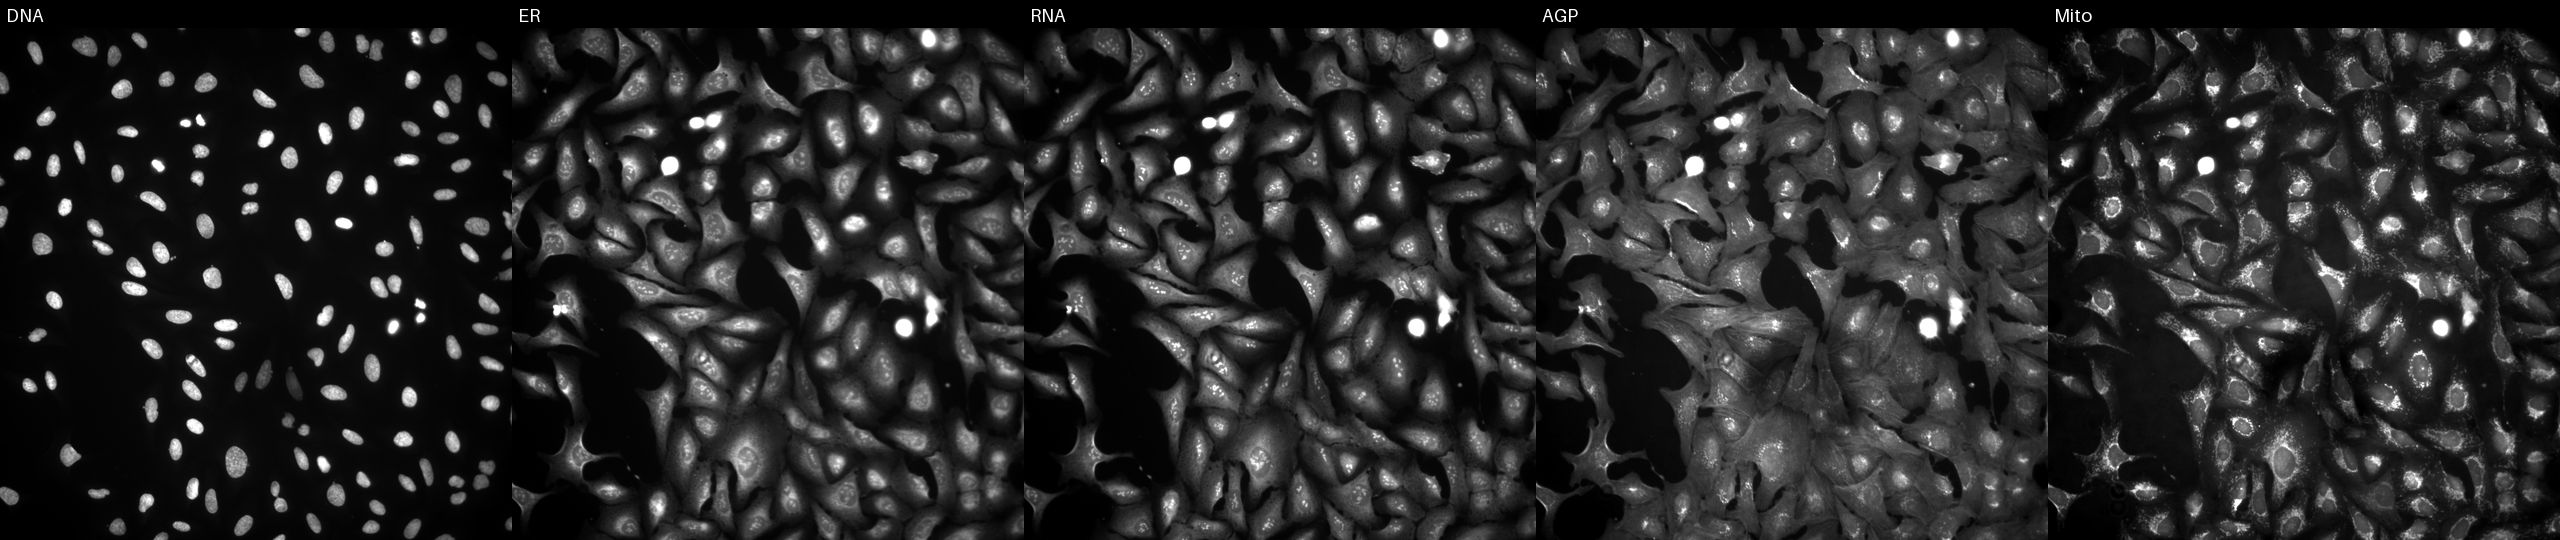
High-content fluorescence microscopy (Cell Painting). Cell line: U2OS. Perturbation: with MYLK2 overexpressed (ORF). Channels (left→right): Hoechst 33342, concanavalin A, SYTO 14, phalloidin and WGA, MitoTracker.